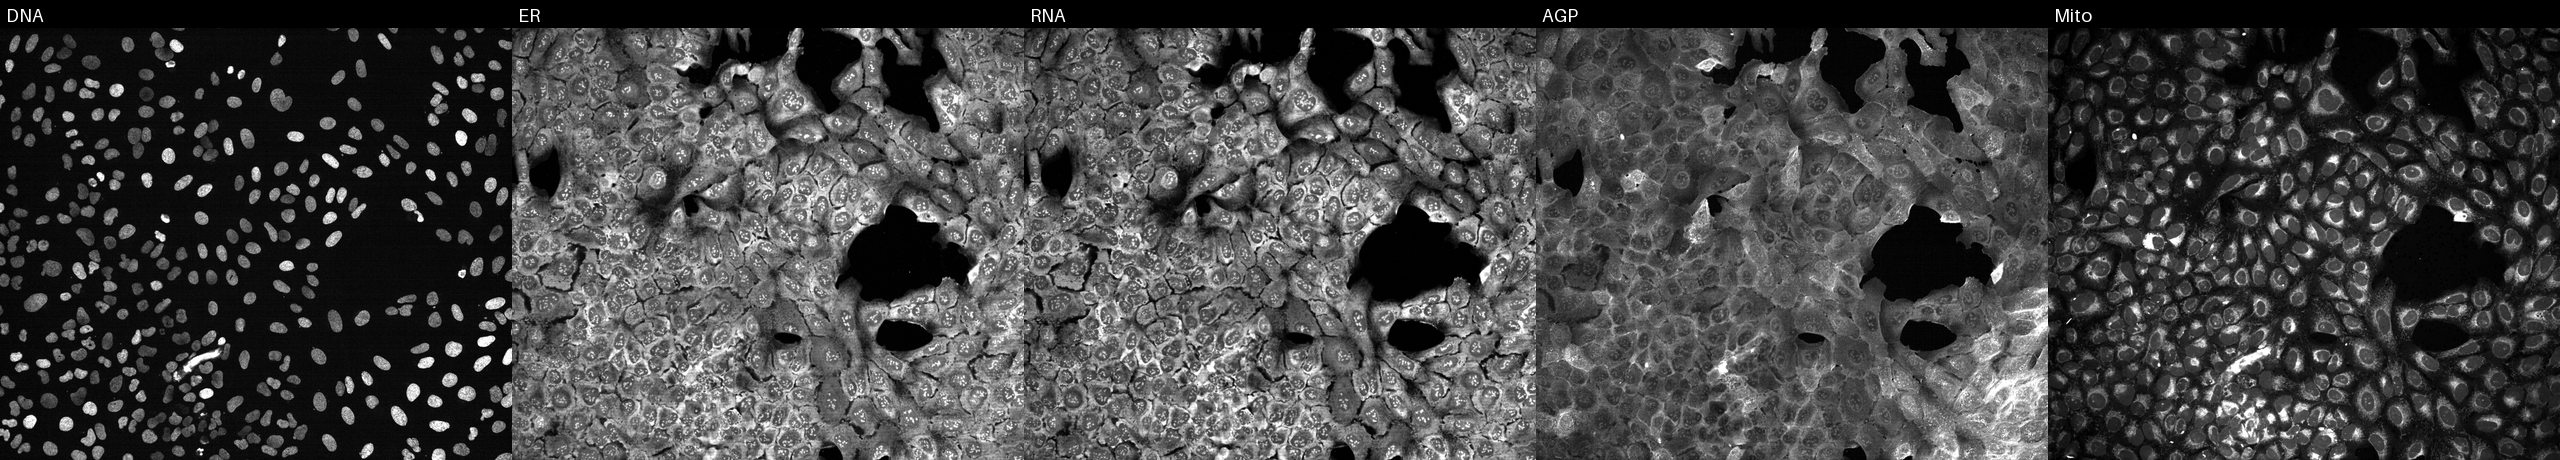
This image strip shows the five Cell Painting channels for a single field of U2OS cells following CRISPR knockout of IDH3A (JUMP id JCP2022_803322). The five panels, left to right, show Hoechst 33342, concanavalin A, SYTO 14, phalloidin and WGA, MitoTracker.